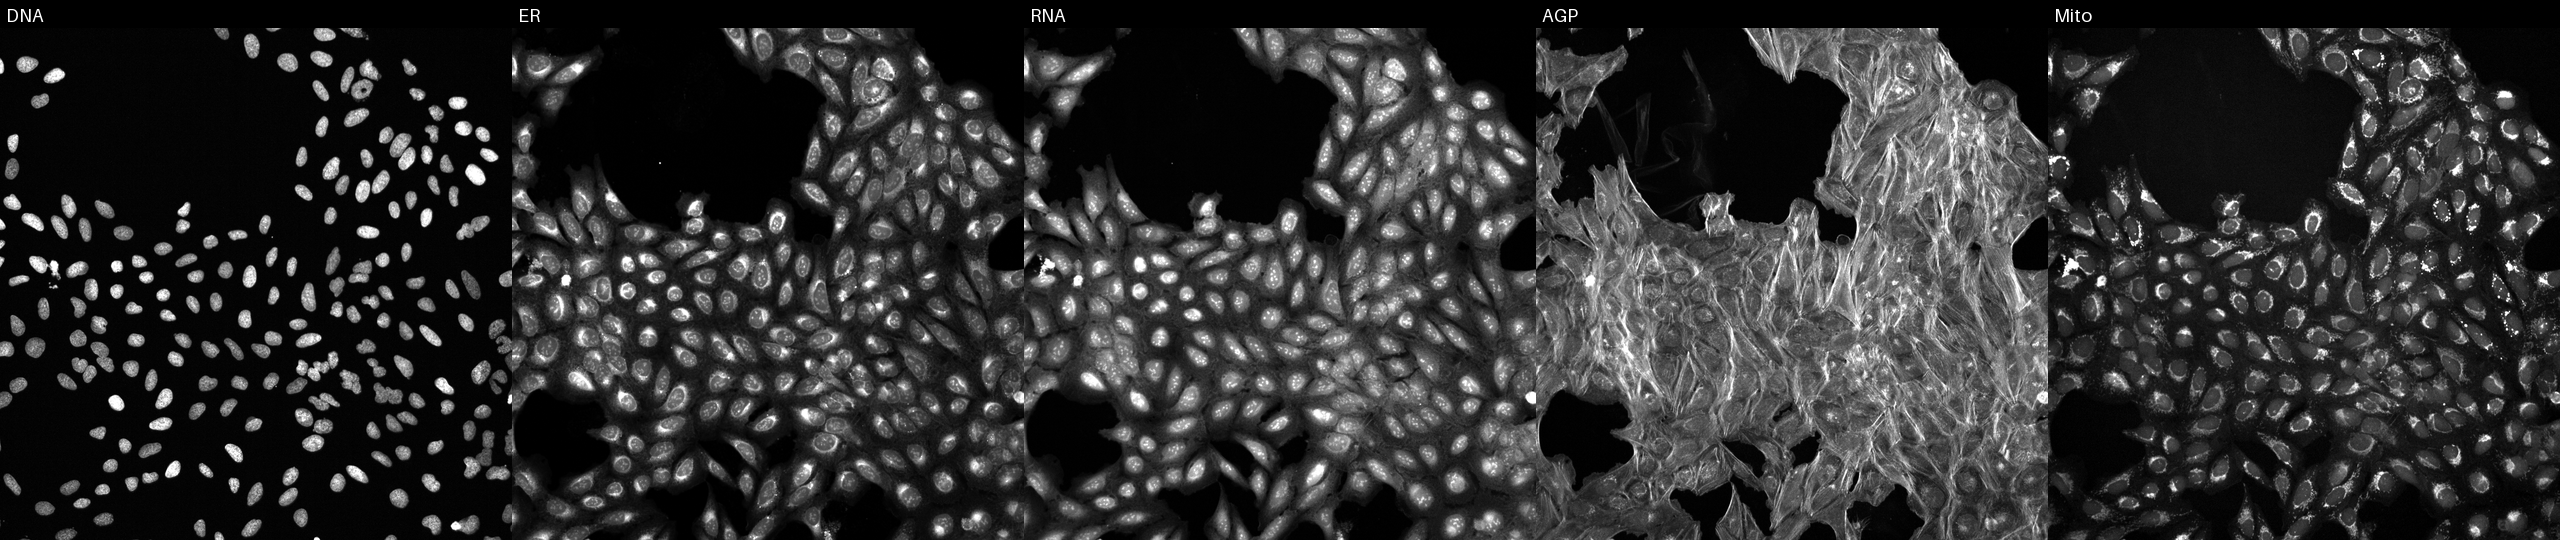
JUMP Cell Painting — COMPOUND plate. U2OS cells exposed to DMSO alone as a negative control (JUMP id JCP2022_033924). From left to right: DNA, ER, RNA, AGP, and Mito.